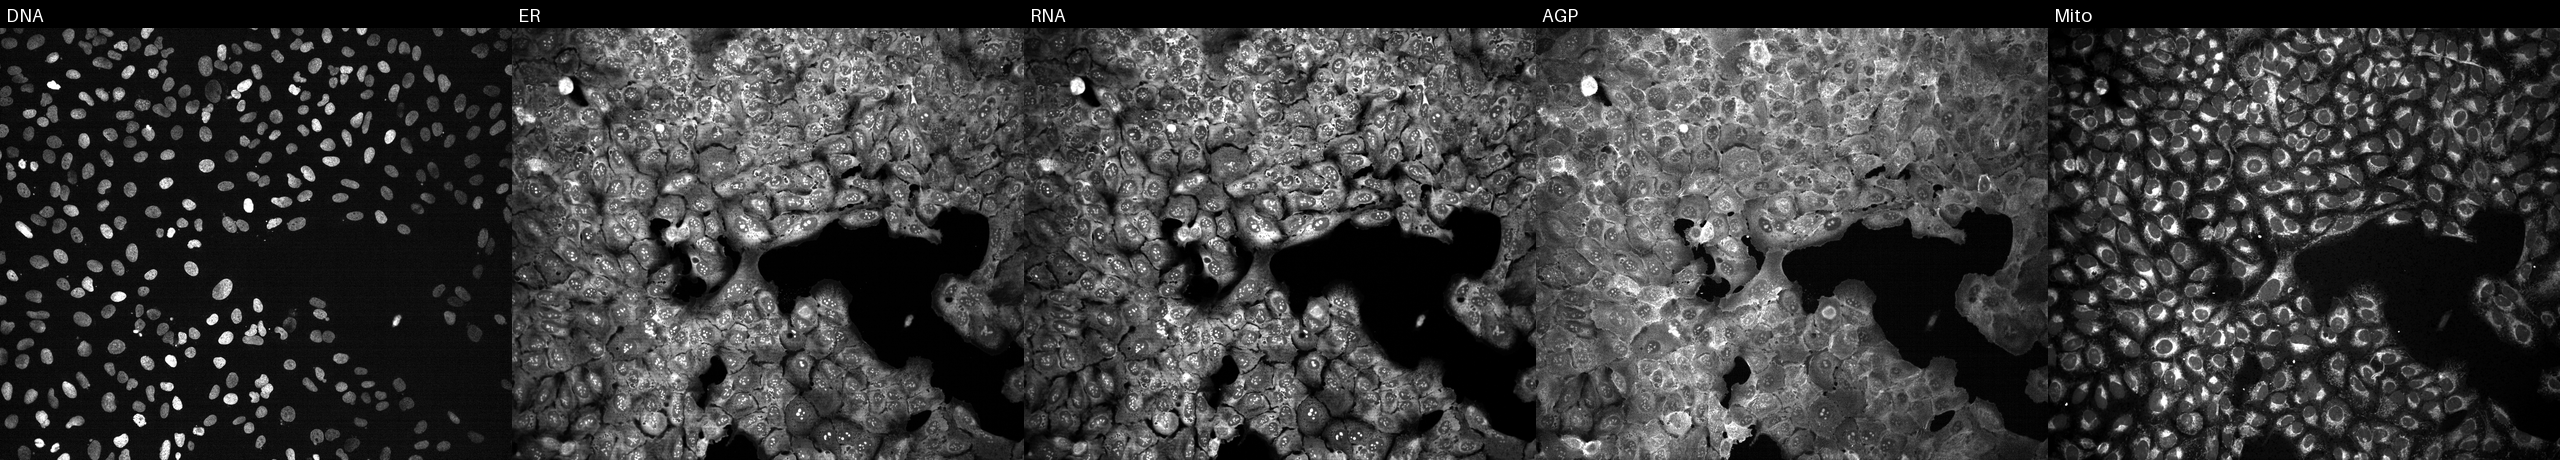
JUMP Cell Painting — CRISPR plate. U2OS cells following CRISPR knockout of PGLYRP3. Panels show, left to right, Hoechst 33342, concanavalin A, SYTO 14, phalloidin and WGA, MitoTracker. Source 13, plate CP-CC9-R3-01, well B21.